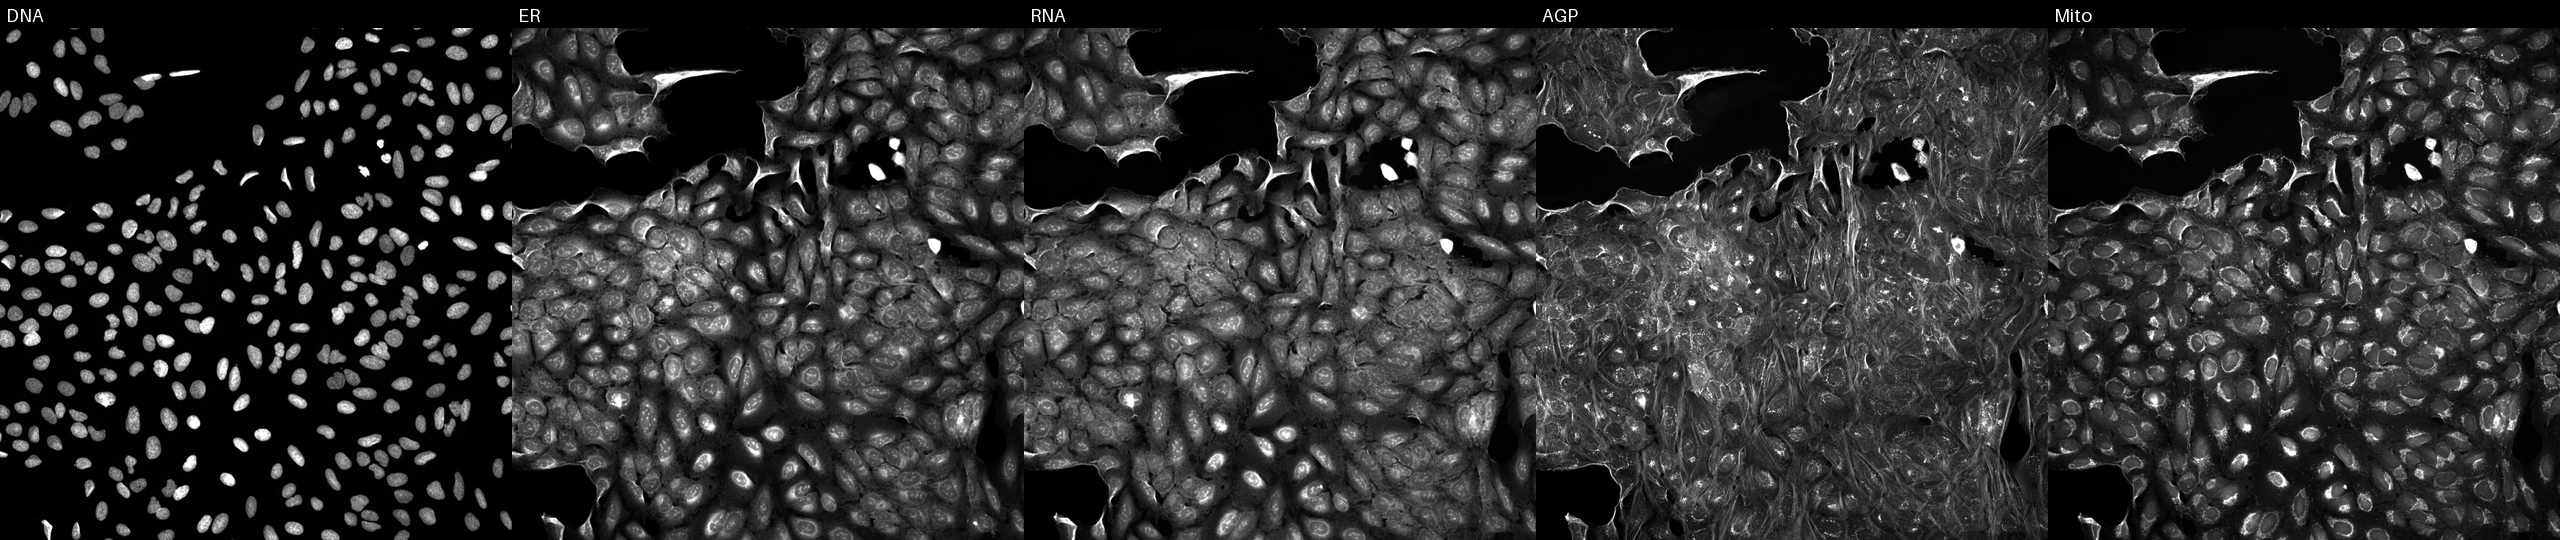
Five-channel Cell Painting image of U2OS cells exposed to a small-molecule compound (InChIKey SGRYPYWGNKJSDL-UHFFFAOYSA-N) [SMILES: CC(C)c1ccc2oc3[nH]c(=N)c(C(=O)O)cc3c(=O)c2c1]. Panels show, left to right, DNA (nuclei); ER (endoplasmic reticulum); RNA (nucleoli and cytoplasmic RNA); AGP (actin cytoskeleton, Golgi, and plasma membrane); Mito (mitochondria).